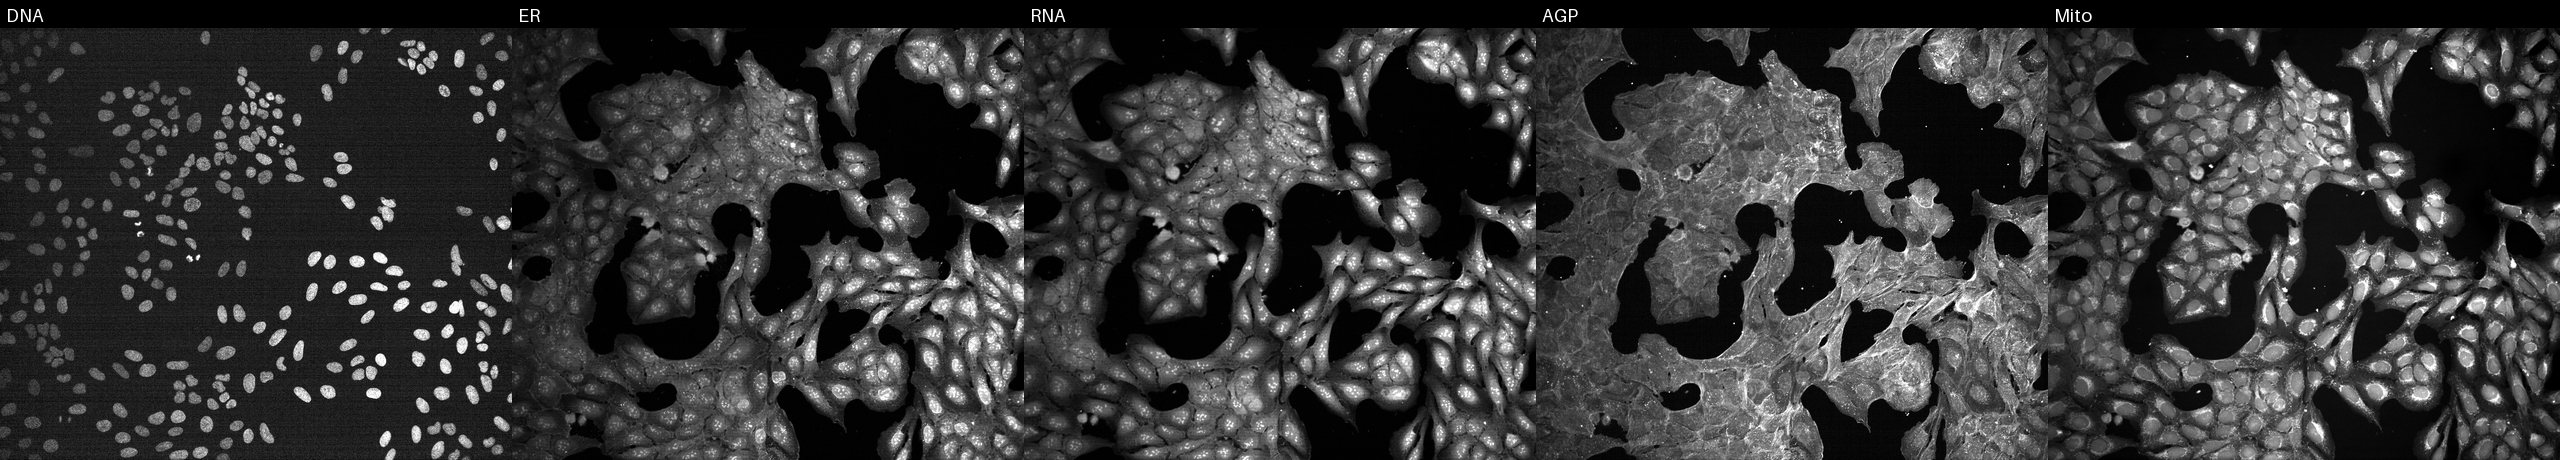
U2OS cells, Cell Painting assay, exposed to DMSO alone as a negative control. Panels show, left to right, DNA (nuclei); ER (endoplasmic reticulum); RNA (nucleoli and cytoplasmic RNA); AGP (actin cytoskeleton, Golgi, and plasma membrane); Mito (mitochondria). Each panel is percentile-stretched 16-bit fluorescence. Source 7, plate CP1-SC1-25, well N01.